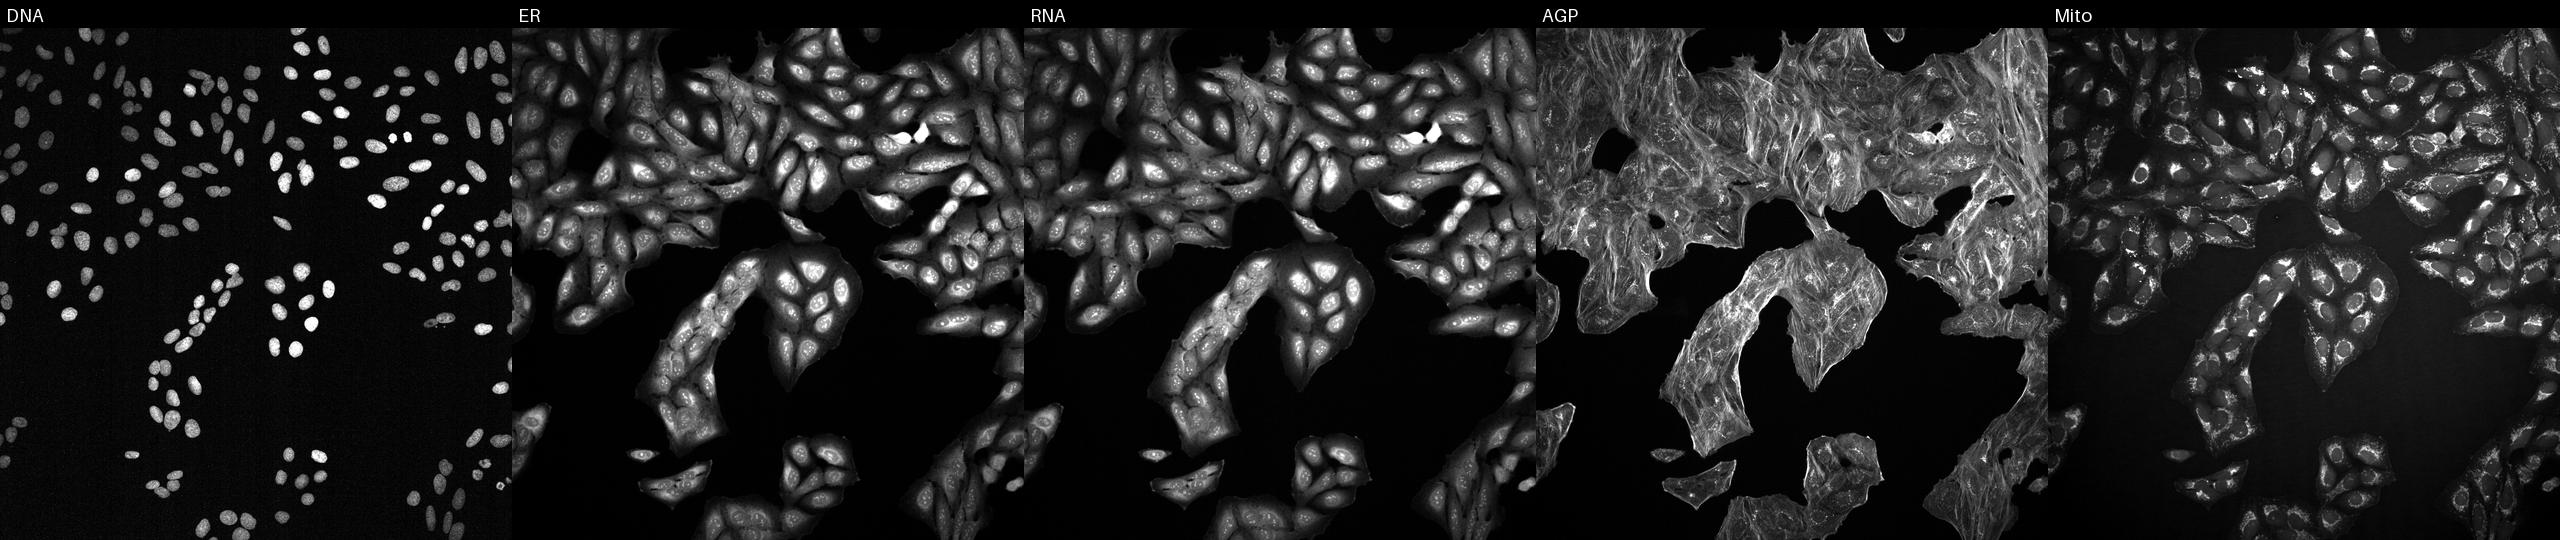
JUMP Cell Painting — TARGET2 plate. U2OS cells exposed to DMSO alone as a negative control. From left to right: DNA, ER, RNA, AGP, and Mito.